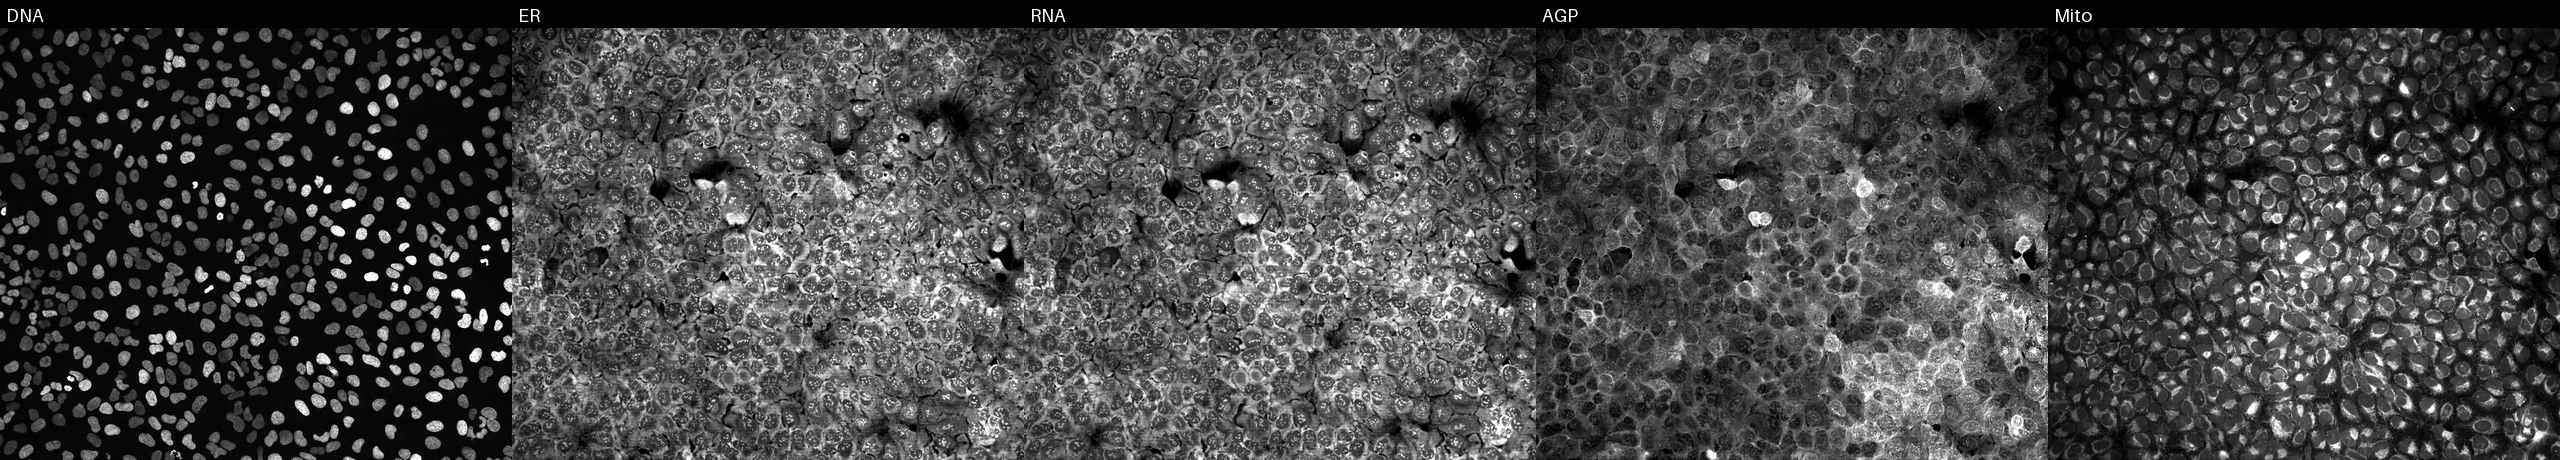
This image strip shows the five Cell Painting channels for a single field of U2OS cells with no CRISPR guide (negative control) (JUMP id JCP2022_800001). Channels (left→right): DNA, ER, RNA, AGP, and Mito.